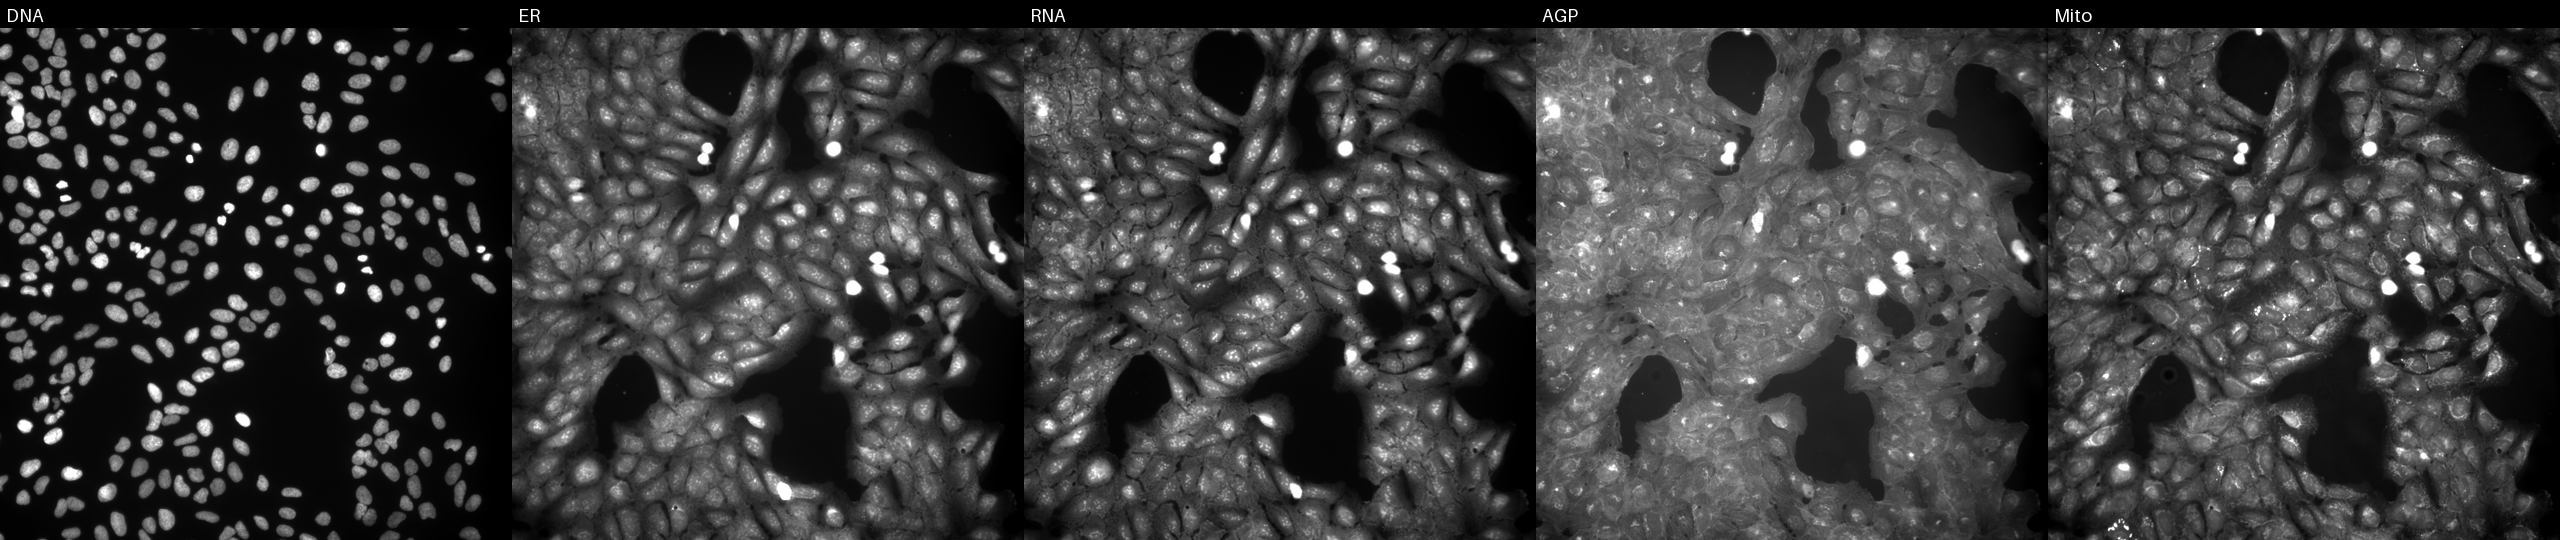
This image strip shows the five Cell Painting channels for a single field of U2OS cells perturbed with a small-molecule compound (JUMP id JCP2022_024979). From left to right: DNA (nuclei); ER (endoplasmic reticulum); RNA (nucleoli and cytoplasmic RNA); AGP (actin cytoskeleton, Golgi, and plasma membrane); Mito (mitochondria).